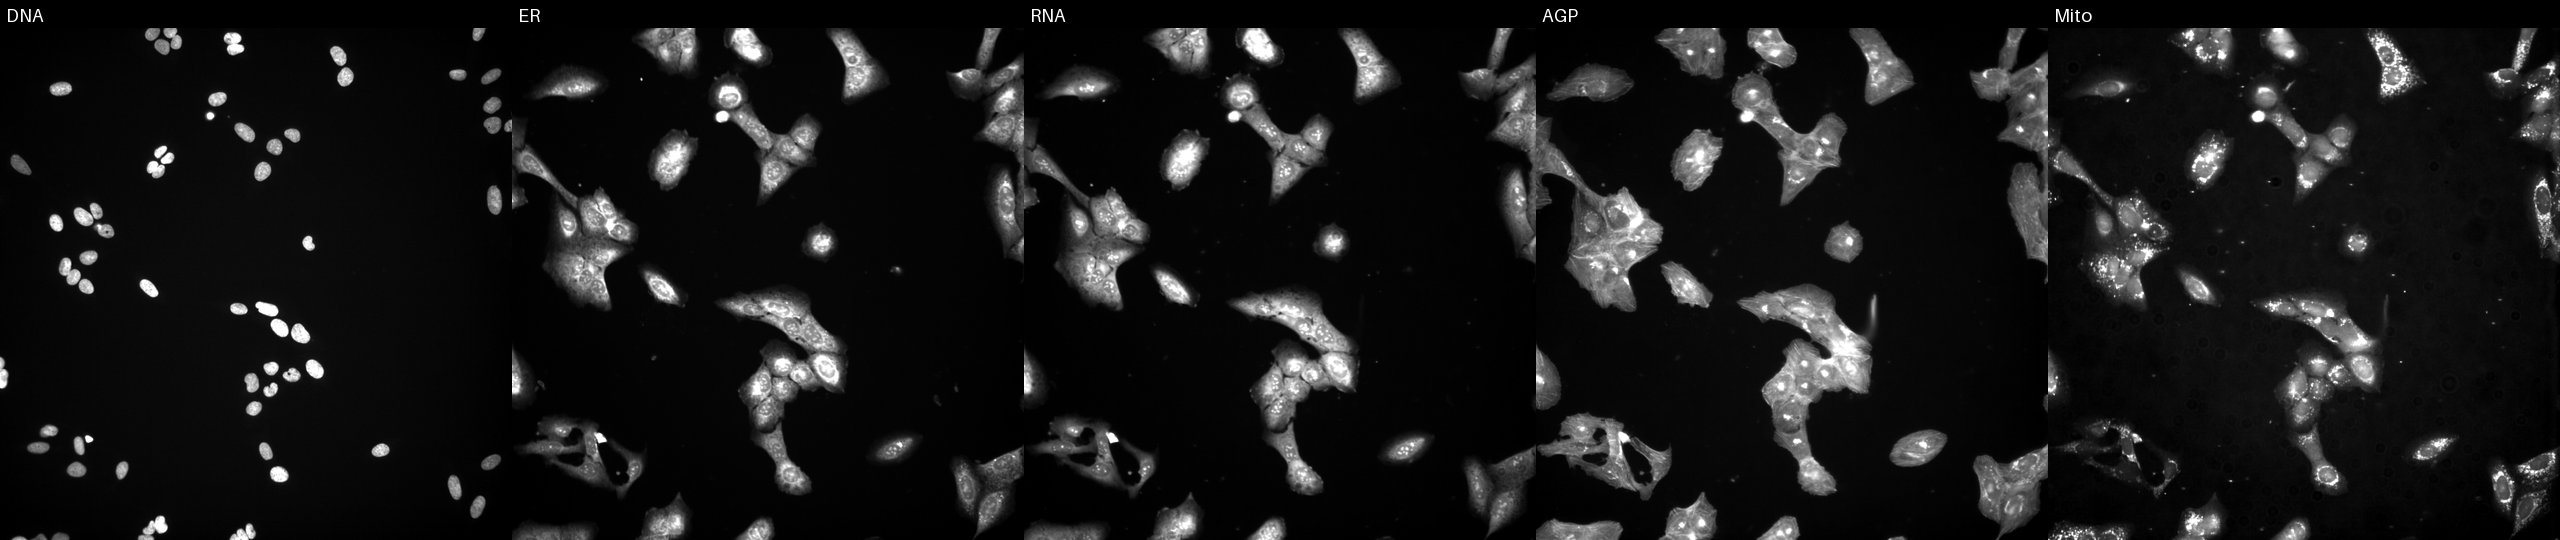
U2OS cells, Cell Painting assay, exposed to a small-molecule compound (InChIKey FUGATMLBQOERIH-UHFFFAOYSA-N) [SMILES: COc1cccc(-c2n[nH]c(=NC(=O)c3ccc(S(=O)(=O)N4CC(C)OC(C)C4)cc3)o2)c1]. From left to right: DNA (nuclei); ER (endoplasmic reticulum); RNA (nucleoli and cytoplasmic RNA); AGP (actin cytoskeleton, Golgi, and plasma membrane); Mito (mitochondria). Each panel is percentile-stretched 16-bit fluorescence.